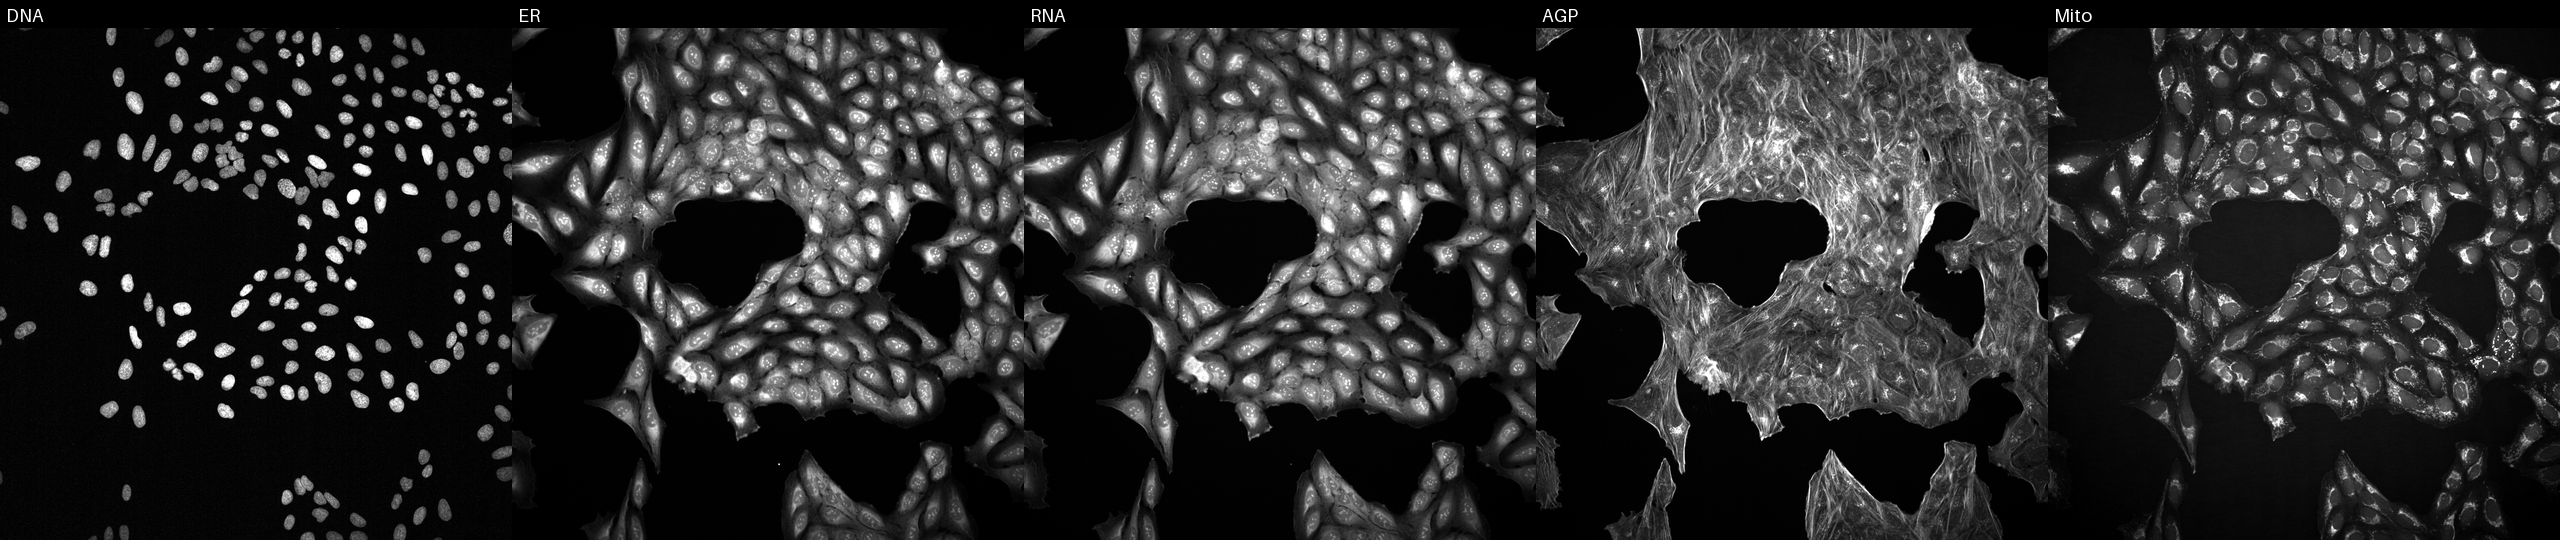
Channels (left→right): DNA (nuclei); ER (endoplasmic reticulum); RNA (nucleoli and cytoplasmic RNA); AGP (actin cytoskeleton, Golgi, and plasma membrane); Mito (mitochondria). U2OS osteosarcoma cells treated with a small-molecule compound (InChIKey PQXMEUICAUXXIE-UHFFFAOYSA-N) [SMILES: CN(C(=O)CS(=O)(=O)Cc1ccc(Cl)cc1)c1ccccc1]. Cell Painting assay, JUMP-CP dataset.